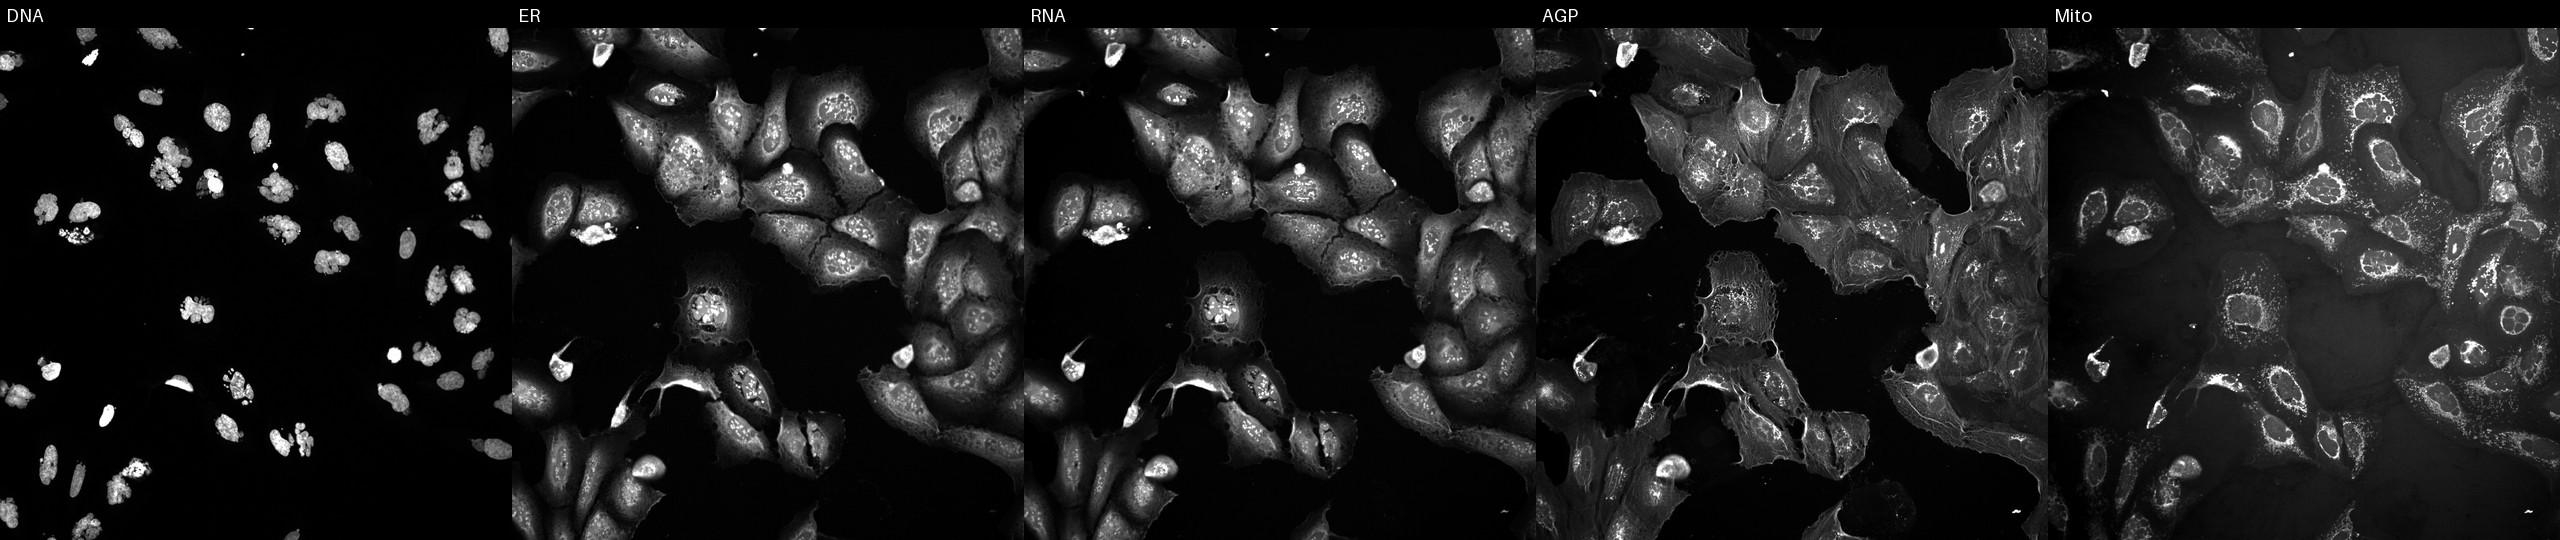
High-content fluorescence microscopy (Cell Painting). Cell line: U2OS. Perturbation: exposed to the positive-control compound AMG900. The five panels, left to right, show DNA, ER, RNA, AGP, and Mito.